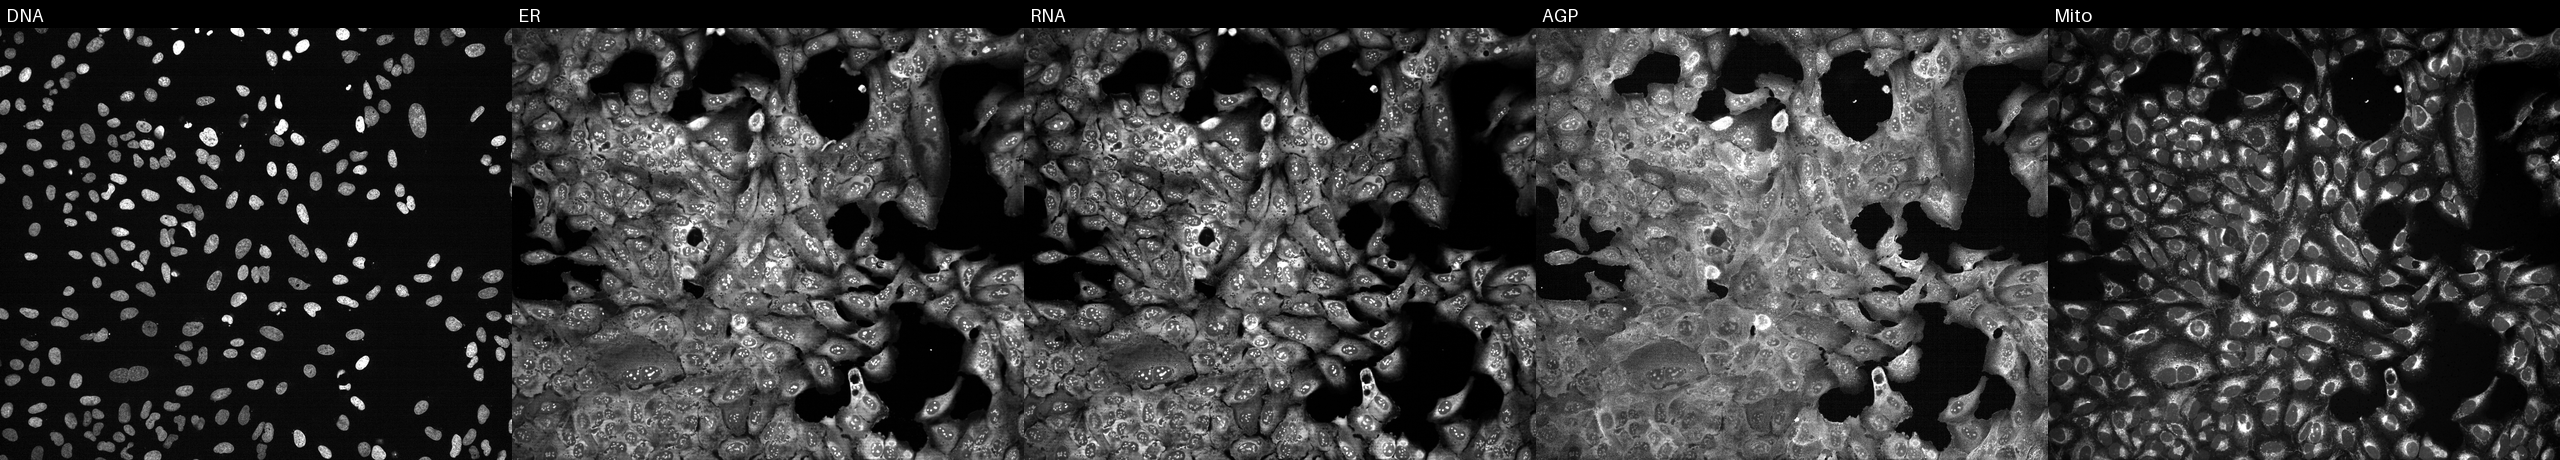
High-content fluorescence microscopy (Cell Painting). Cell line: U2OS. Perturbation: with CDC5L knocked out by CRISPR. The five panels, left to right, show DNA, ER, RNA, AGP, and Mito.